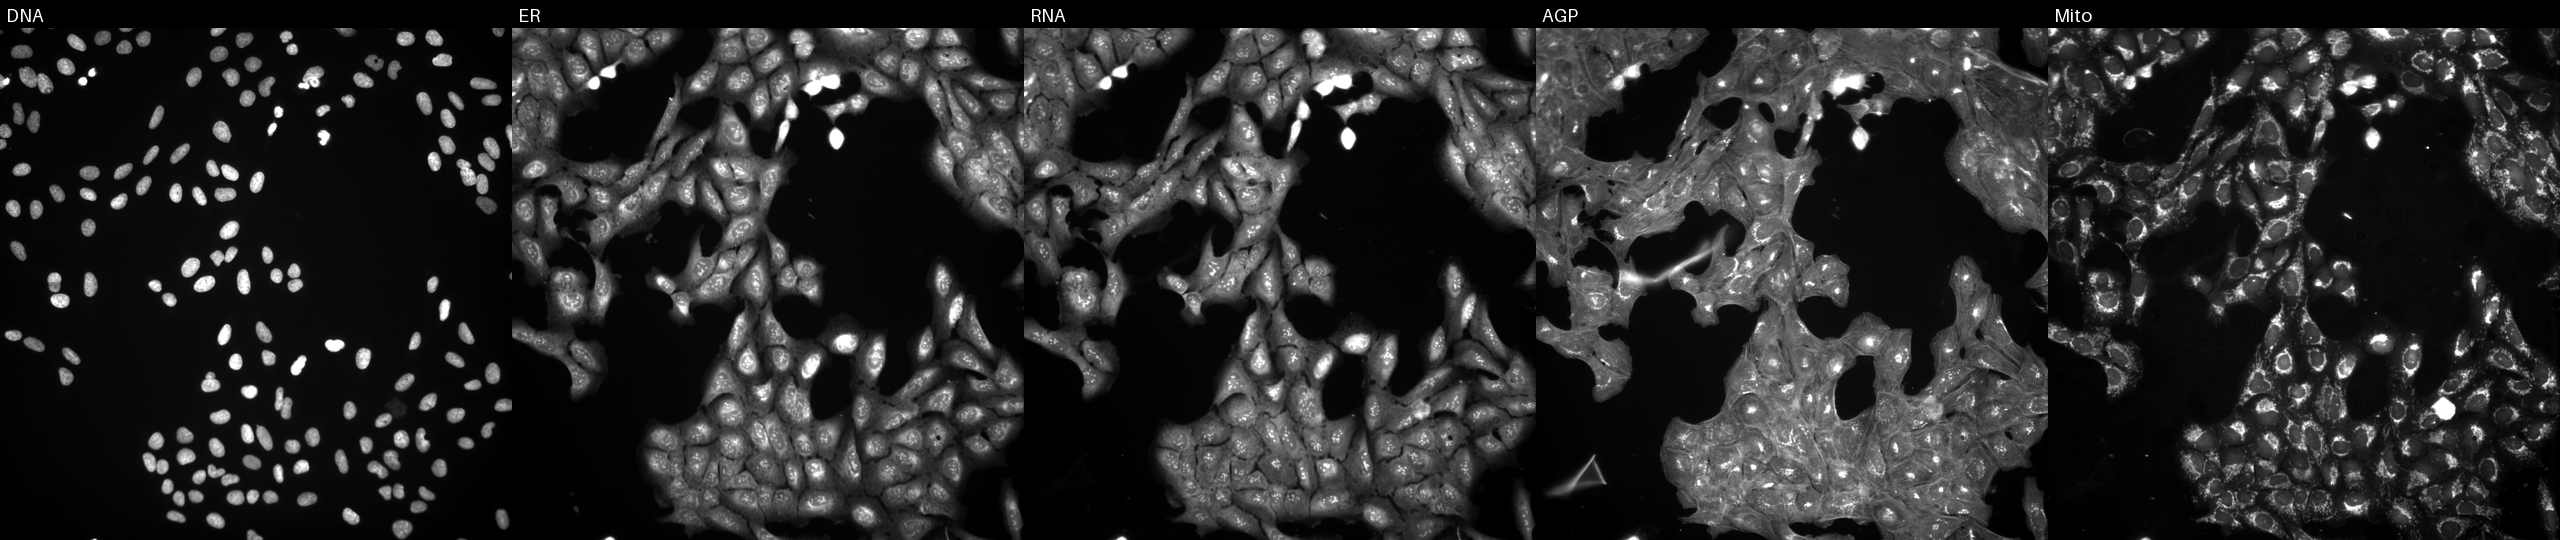
This image strip shows the five Cell Painting channels for a single field of U2OS cells perturbed with a small-molecule compound. The five panels, left to right, show DNA (nuclei); ER (endoplasmic reticulum); RNA (nucleoli and cytoplasmic RNA); AGP (actin cytoskeleton, Golgi, and plasma membrane); Mito (mitochondria). Source 3, plate JCPQC052, well C15.